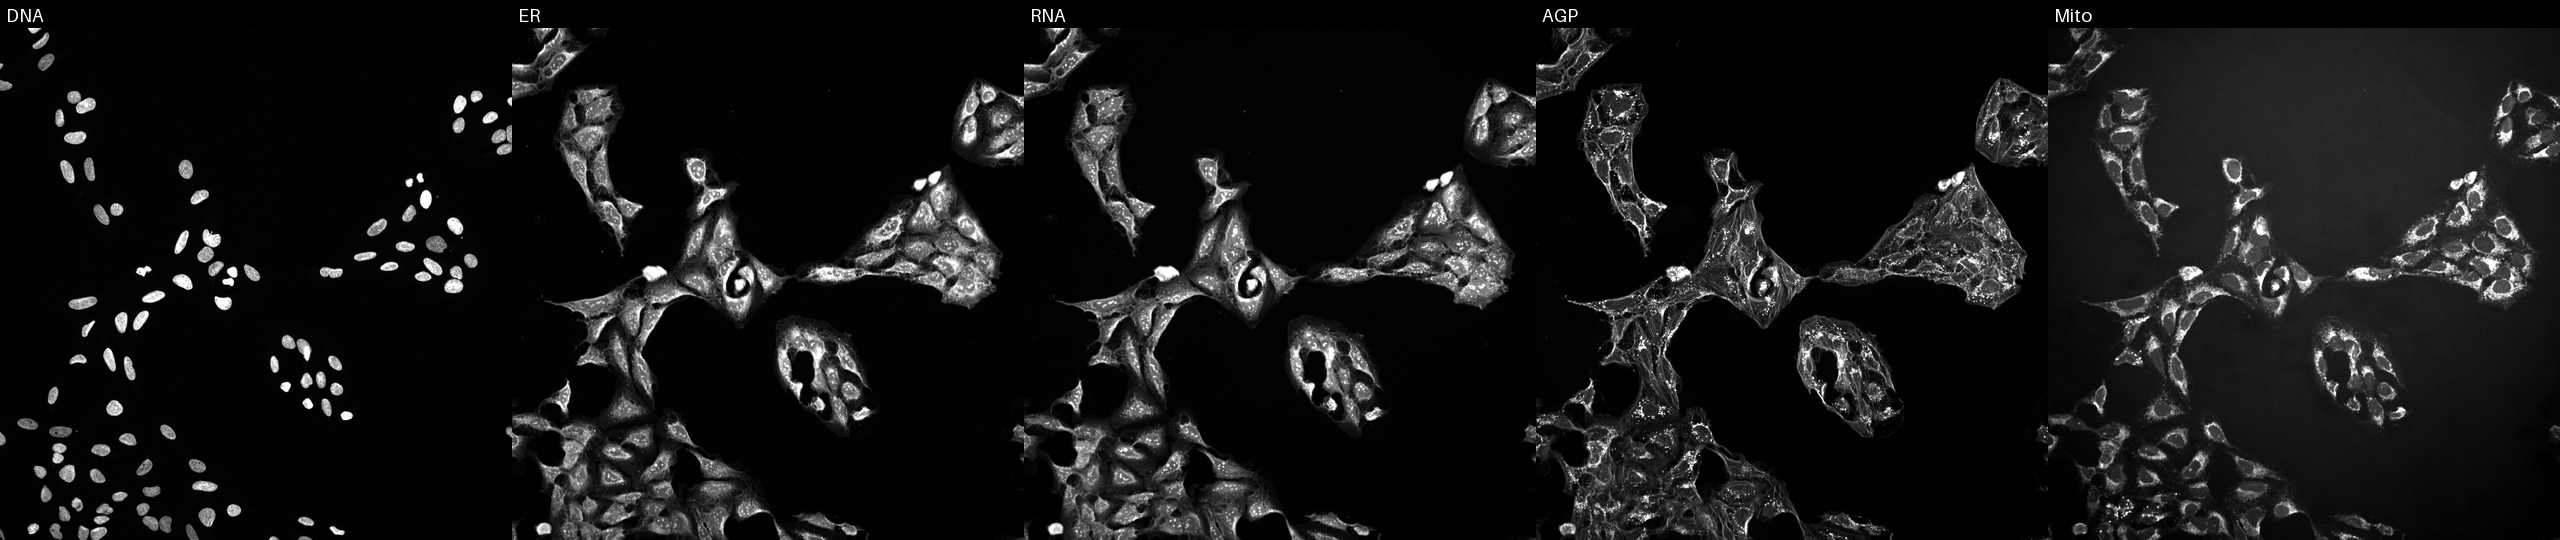
Channels (left→right): DNA (nuclei); ER (endoplasmic reticulum); RNA (nucleoli and cytoplasmic RNA); AGP (actin cytoskeleton, Golgi, and plasma membrane); Mito (mitochondria). U2OS osteosarcoma cells treated with a small-molecule compound (InChIKey CYYNMPPFEJPBJD-UHFFFAOYSA-N) [SMILES: CC1(N2CCC(n3c(C4CCCNC4)nc4ccccc43)CC2)CCCCCCC1] (JUMP id JCP2022_014367). Cell Painting assay, JUMP-CP dataset.